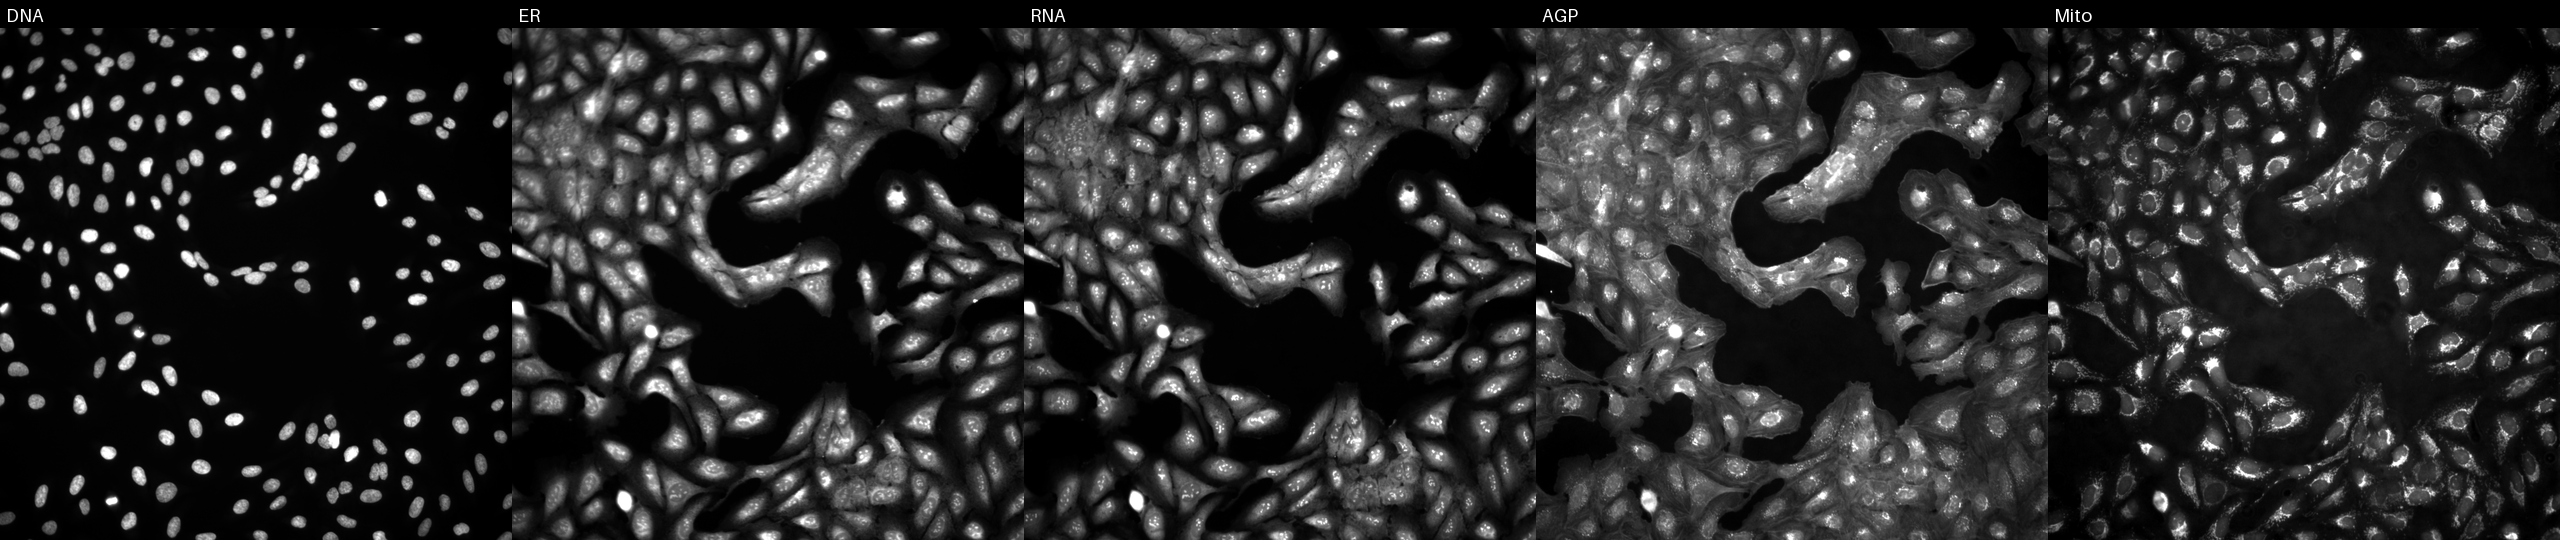
U2OS cells, Cell Painting assay, untreated (empty-well control) (JUMP id JCP2022_999999). From left to right: DNA, ER, RNA, AGP, and Mito. Each panel is percentile-stretched 16-bit fluorescence.